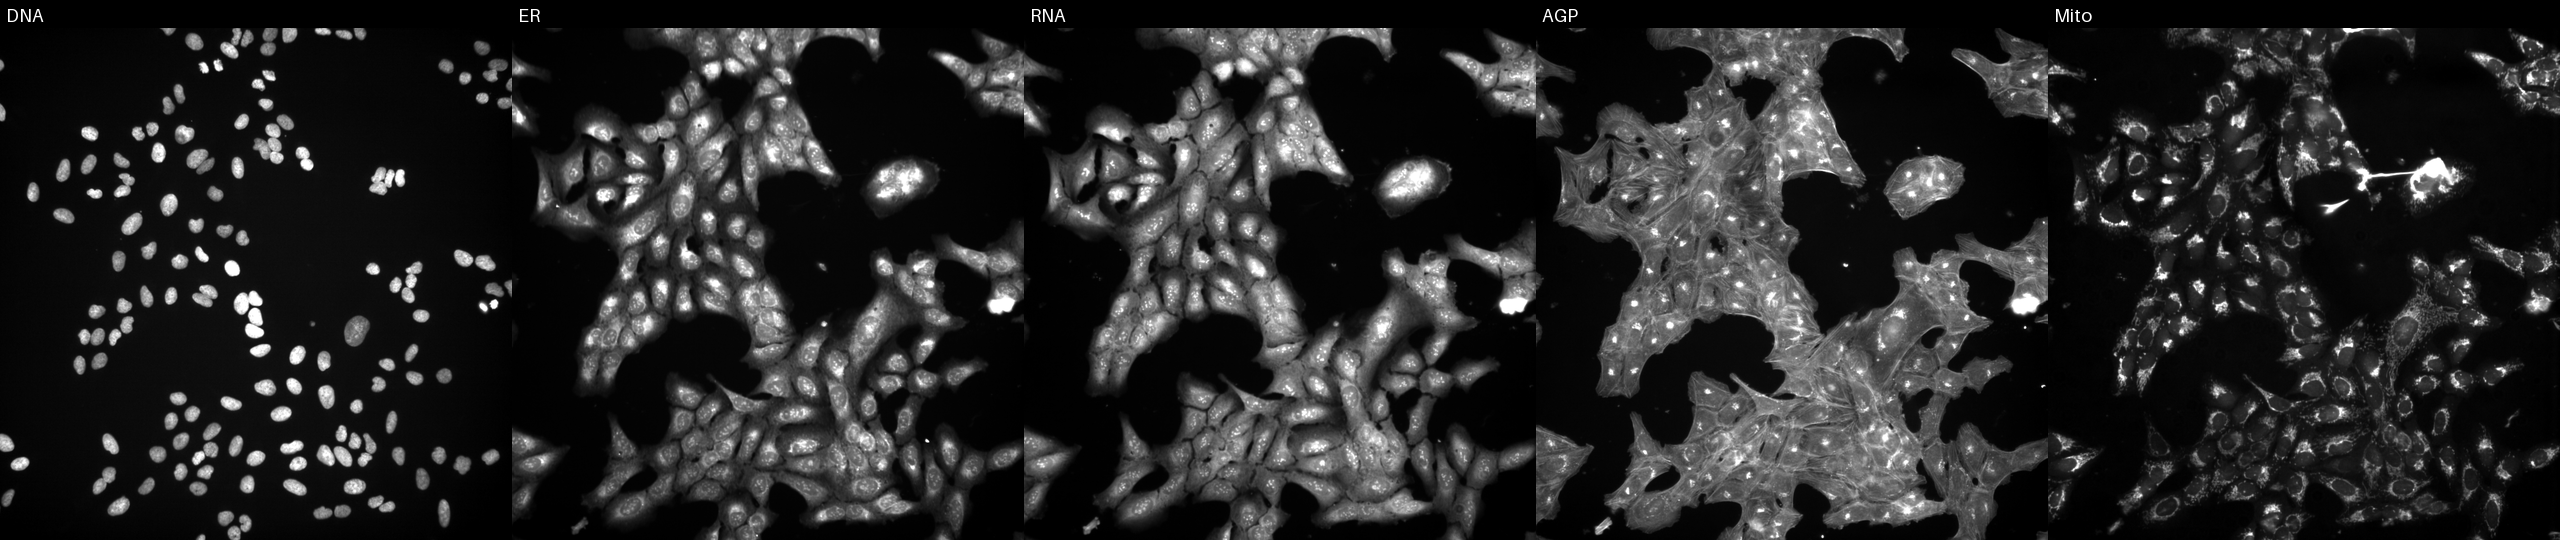
U2OS cells, Cell Painting assay, treated with DMSO vehicle only (negative control). Panels show, left to right, DNA, ER, RNA, AGP, and Mito. Each panel is percentile-stretched 16-bit fluorescence. Source 3, plate JCPQC053, well L13.